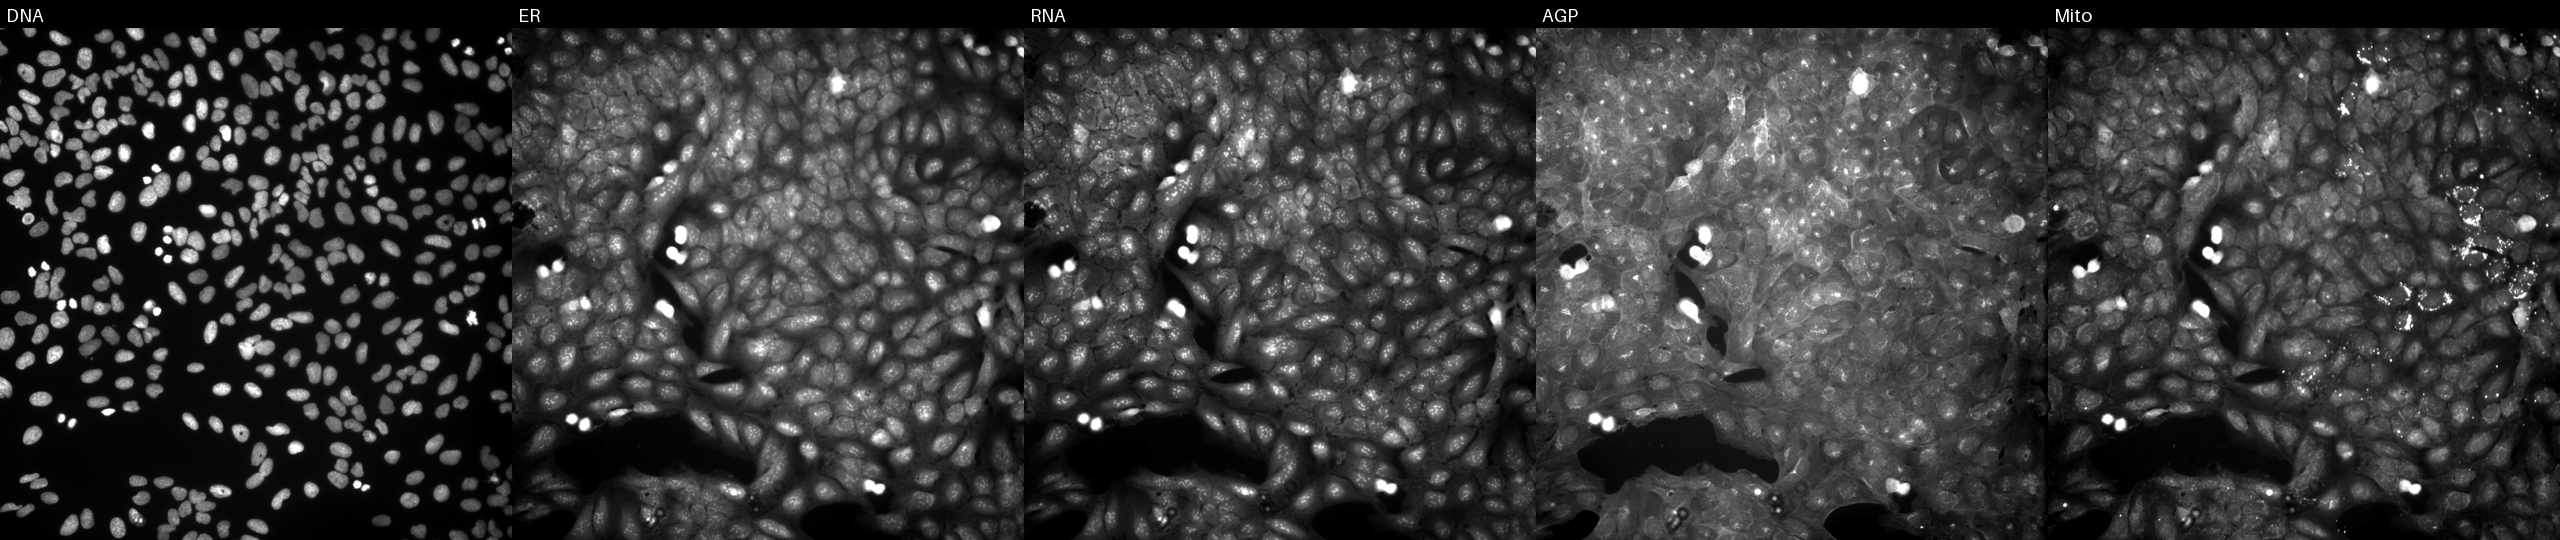
High-content fluorescence microscopy (Cell Painting). Cell line: U2OS. Perturbation: exposed to a small-molecule compound [SMILES: COc1cc(C(=O)Oc2ccc(Br)cc2C(=S)N2CCOCC2)cc(OC)c1OC] (JUMP id JCP2022_087423). Channels (left→right): DNA (nuclei); ER (endoplasmic reticulum); RNA (nucleoli and cytoplasmic RNA); AGP (actin cytoskeleton, Golgi, and plasma membrane); Mito (mitochondria).